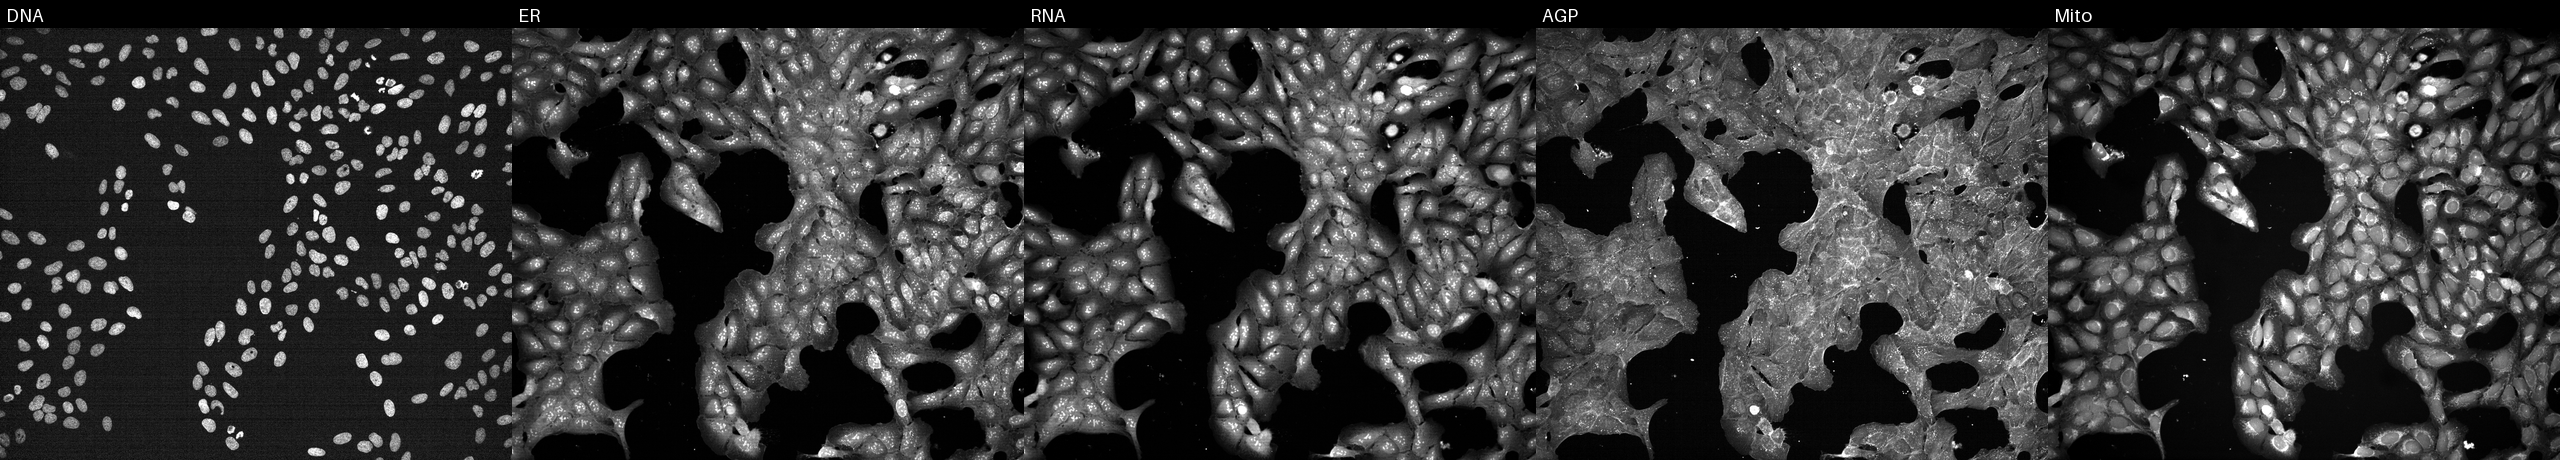
Five-channel Cell Painting image of U2OS cells treated with quinidine (positive-control compound). The five panels, left to right, show DNA, ER, RNA, AGP, and Mito.